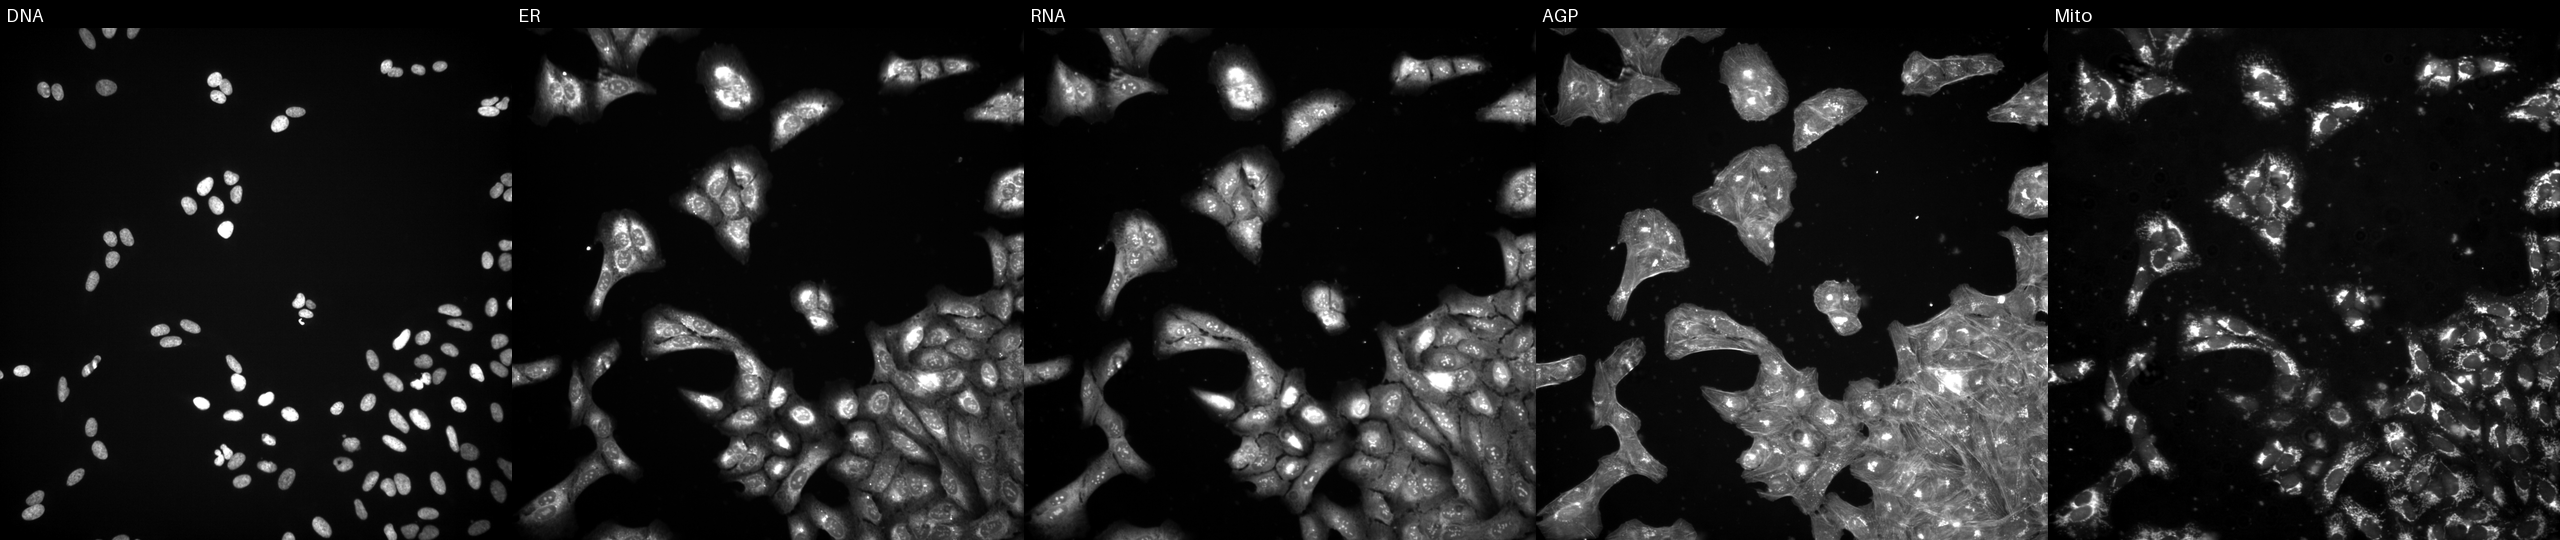
JUMP Cell Painting — COMPOUND plate. U2OS cells perturbed with a small-molecule compound [SMILES: Cc1ccc(O)c(-c2cc(-c3ccccc3C)[nH]n2)c1]. Channels (left→right): DNA (nuclei); ER (endoplasmic reticulum); RNA (nucleoli and cytoplasmic RNA); AGP (actin cytoskeleton, Golgi, and plasma membrane); Mito (mitochondria).